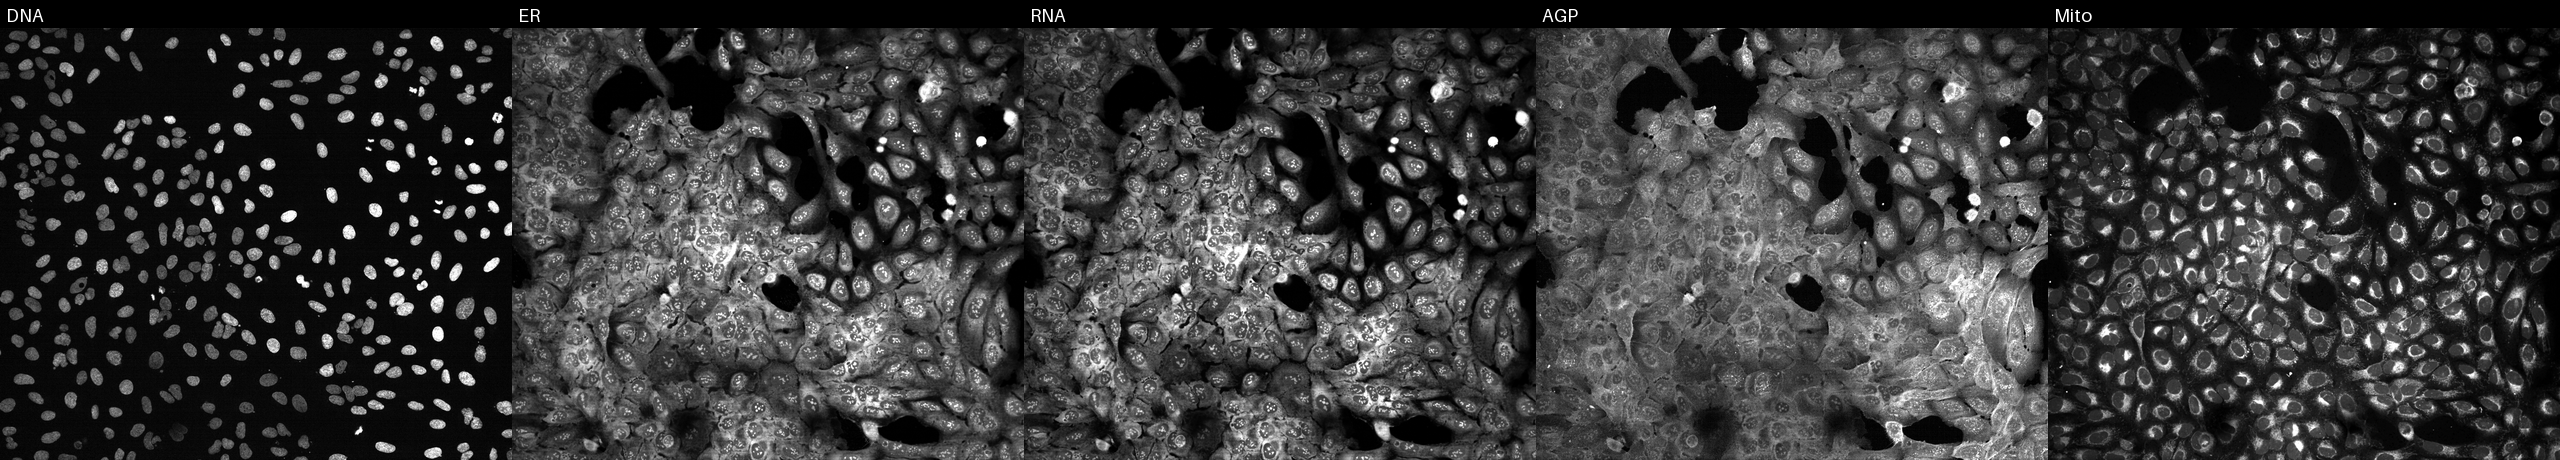
JUMP Cell Painting — CRISPR plate. U2OS cells CRISPR-edited to disrupt ADAD1 (JUMP id JCP2022_800164). Channels (left→right): DNA (nuclei); ER (endoplasmic reticulum); RNA (nucleoli and cytoplasmic RNA); AGP (actin cytoskeleton, Golgi, and plasma membrane); Mito (mitochondria).